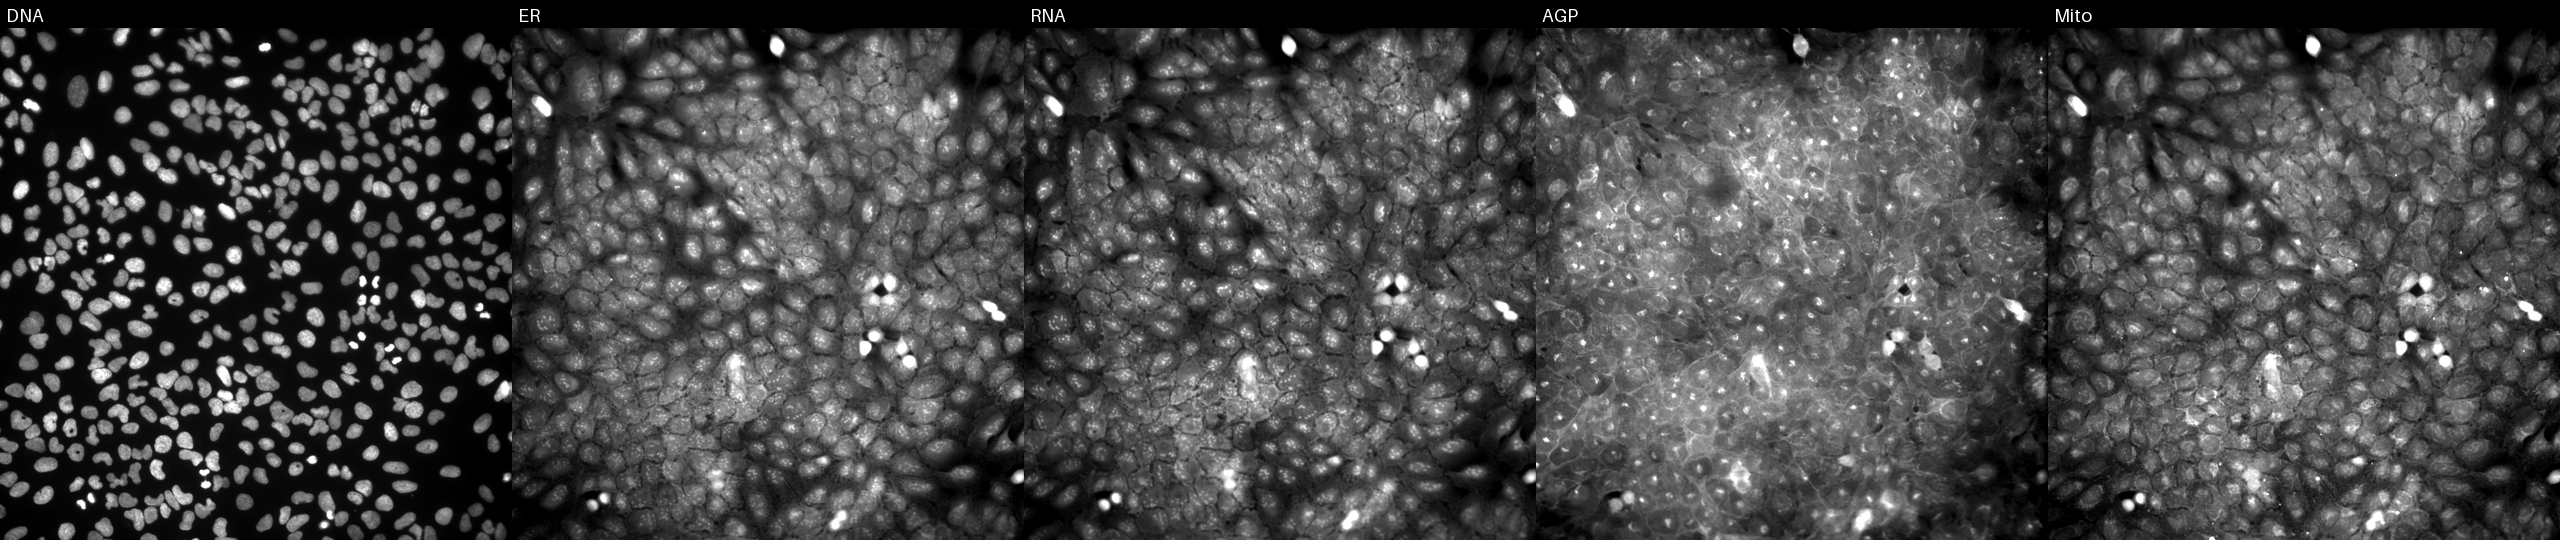
Five-channel Cell Painting image of U2OS cells exposed to DMSO alone as a negative control. Panels show, left to right, DNA, ER, RNA, AGP, and Mito.